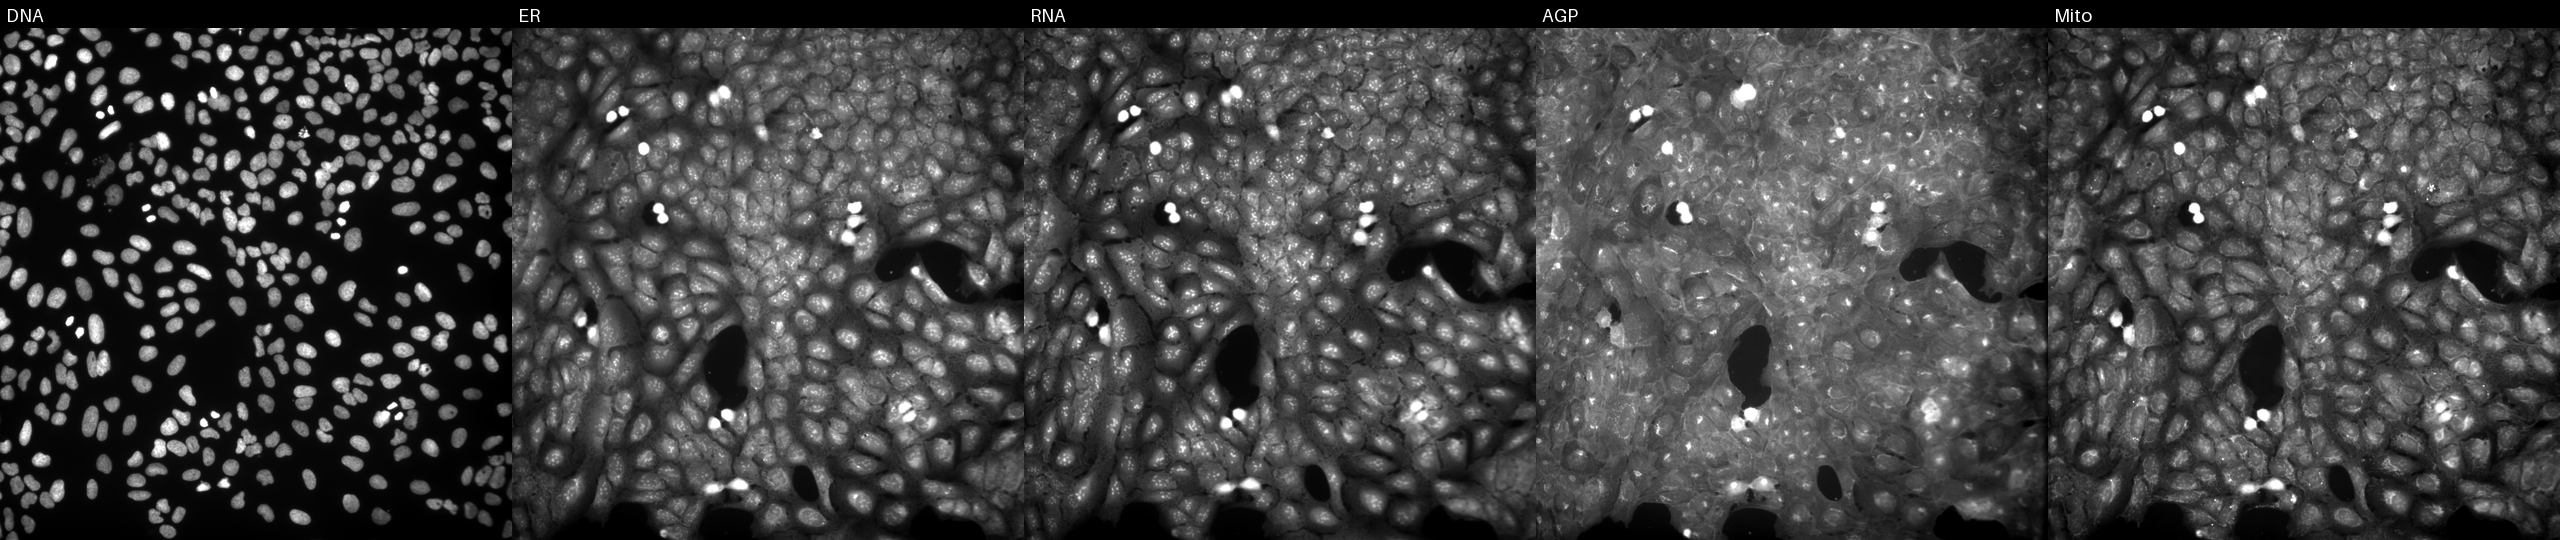
JUMP Cell Painting — COMPOUND plate. U2OS cells treated with a small-molecule compound (InChIKey SRSGGEUKDCOFHK-UHFFFAOYSA-N). Channels (left→right): Hoechst 33342, concanavalin A, SYTO 14, phalloidin and WGA, MitoTracker. Source 9, plate GR00003381, well N38.